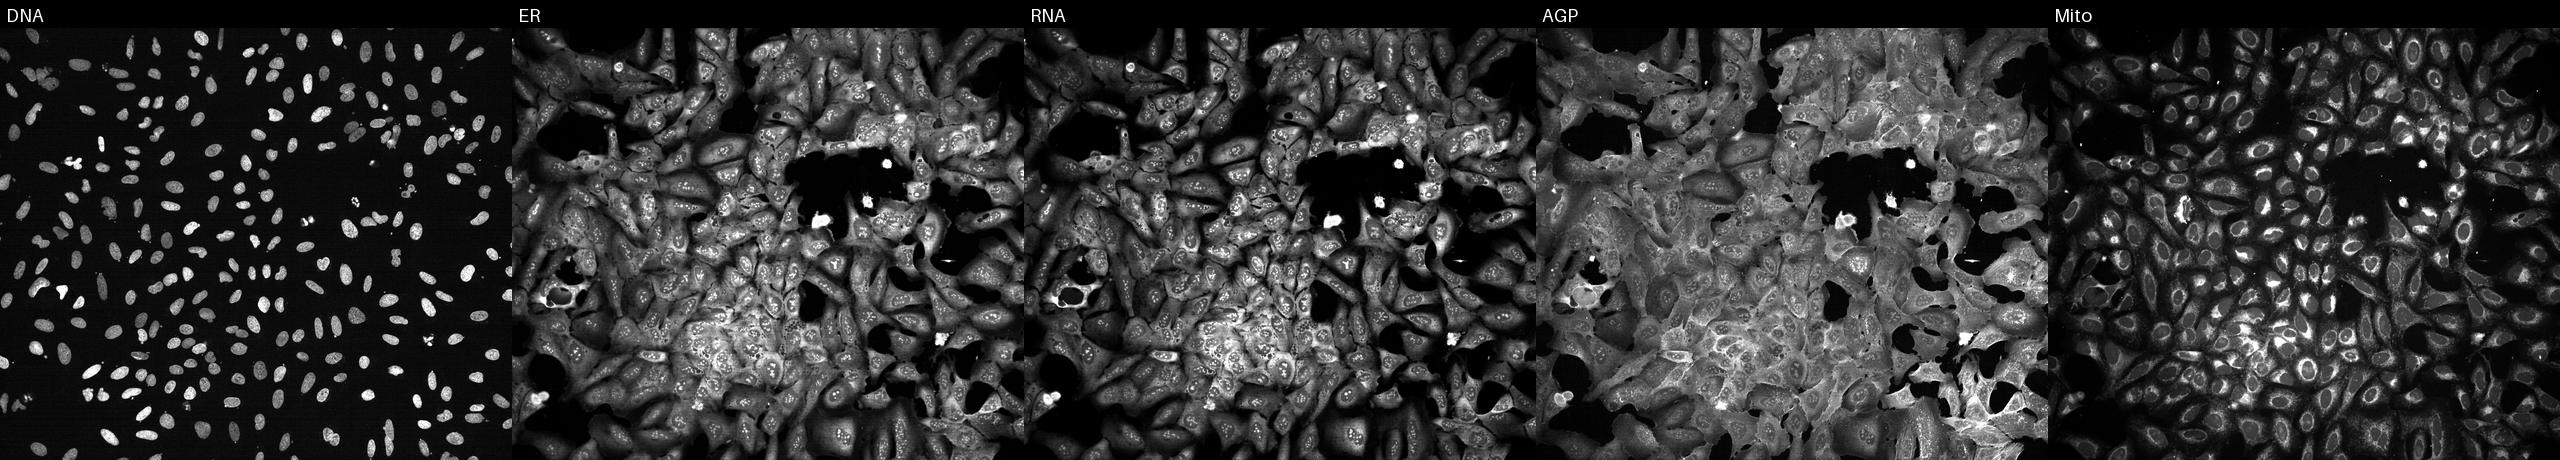
High-content fluorescence microscopy (Cell Painting). Cell line: U2OS. Perturbation: with POLR2J knocked out by CRISPR. The five panels, left to right, show DNA (nuclei); ER (endoplasmic reticulum); RNA (nucleoli and cytoplasmic RNA); AGP (actin cytoskeleton, Golgi, and plasma membrane); Mito (mitochondria). Source 13, plate CP-CC9-R3-02, well E10.